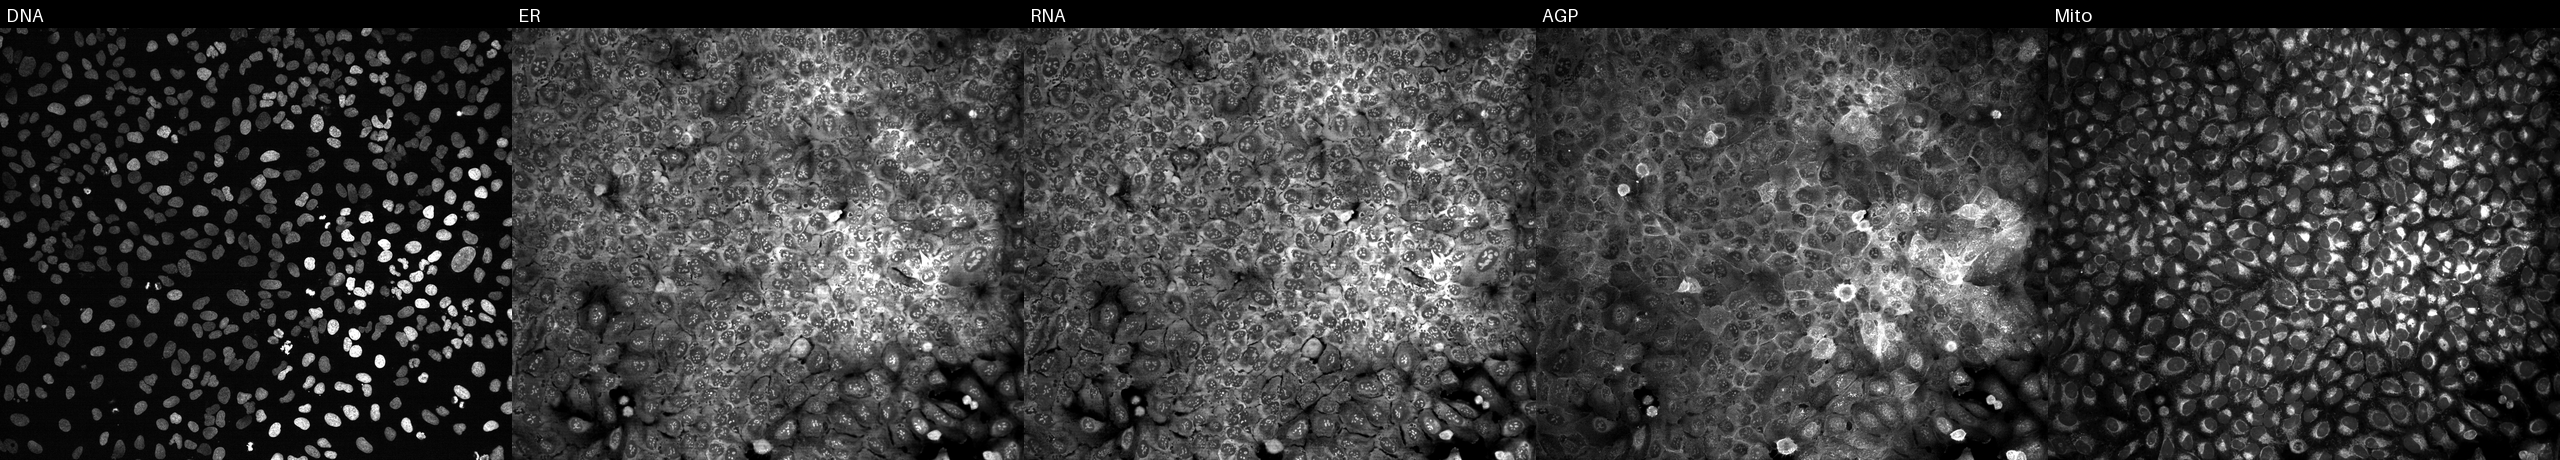
This image strip shows the five Cell Painting channels for a single field of U2OS cells with SLCO4C1 knocked out by CRISPR. Panels show, left to right, DNA, ER, RNA, AGP, and Mito. Source 13, plate CP-CC9-R4-03, well B04.